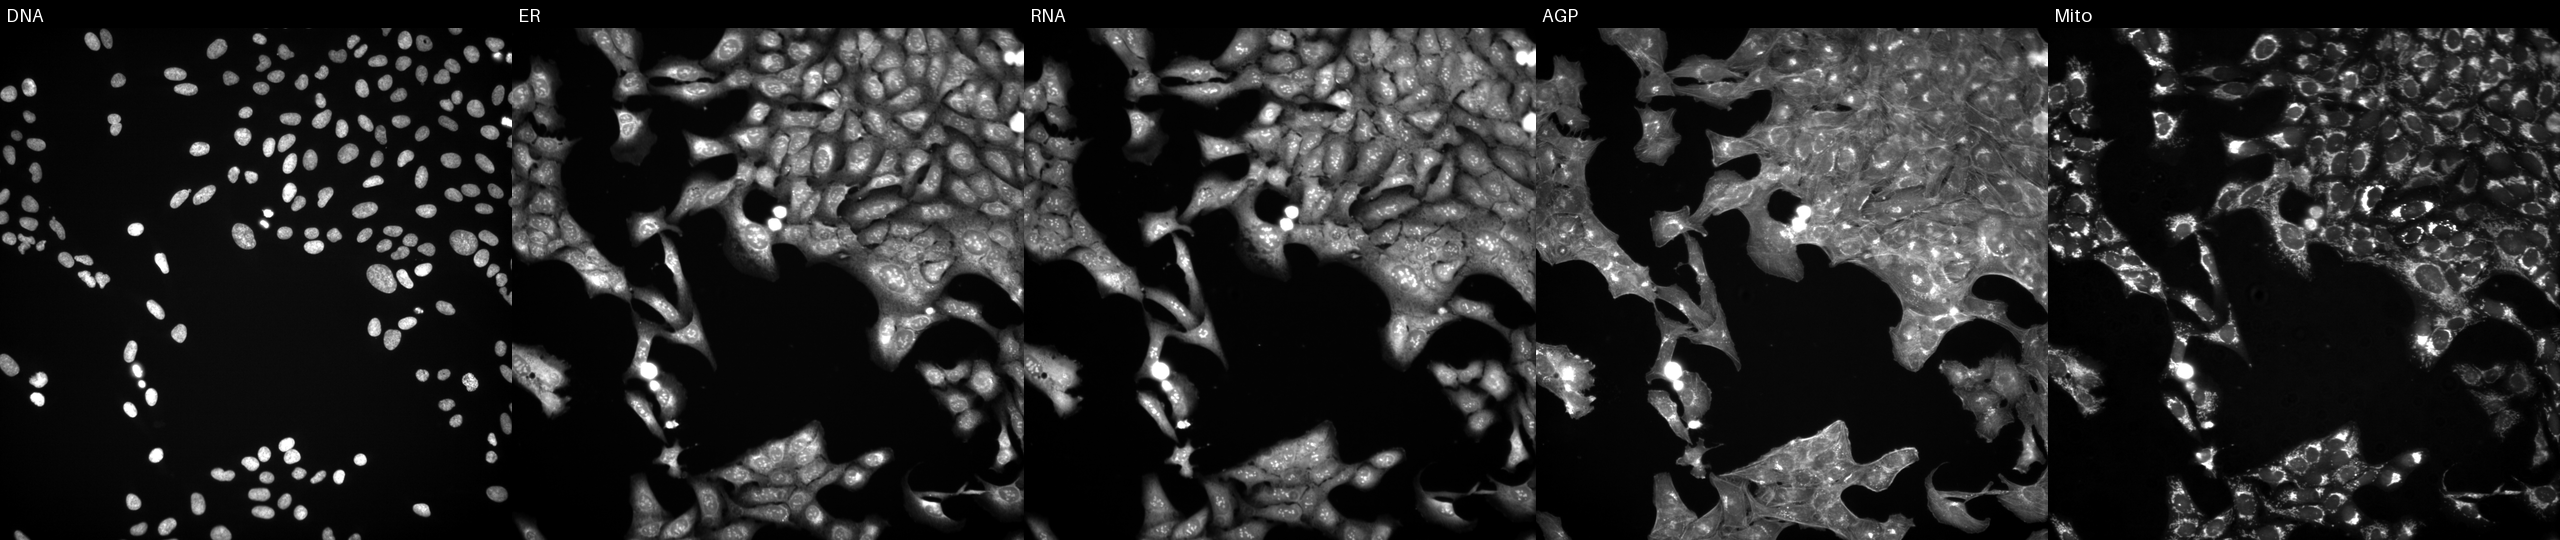
Panels show, left to right, DNA (nuclei); ER (endoplasmic reticulum); RNA (nucleoli and cytoplasmic RNA); AGP (actin cytoskeleton, Golgi, and plasma membrane); Mito (mitochondria). U2OS osteosarcoma cells perturbed with a small-molecule compound (InChIKey HULPONUAINYLQQ-UHFFFAOYSA-N) (JUMP id JCP2022_032680). Cell Painting assay, JUMP-CP dataset. Source 3, plate JCPQC051, well I18.